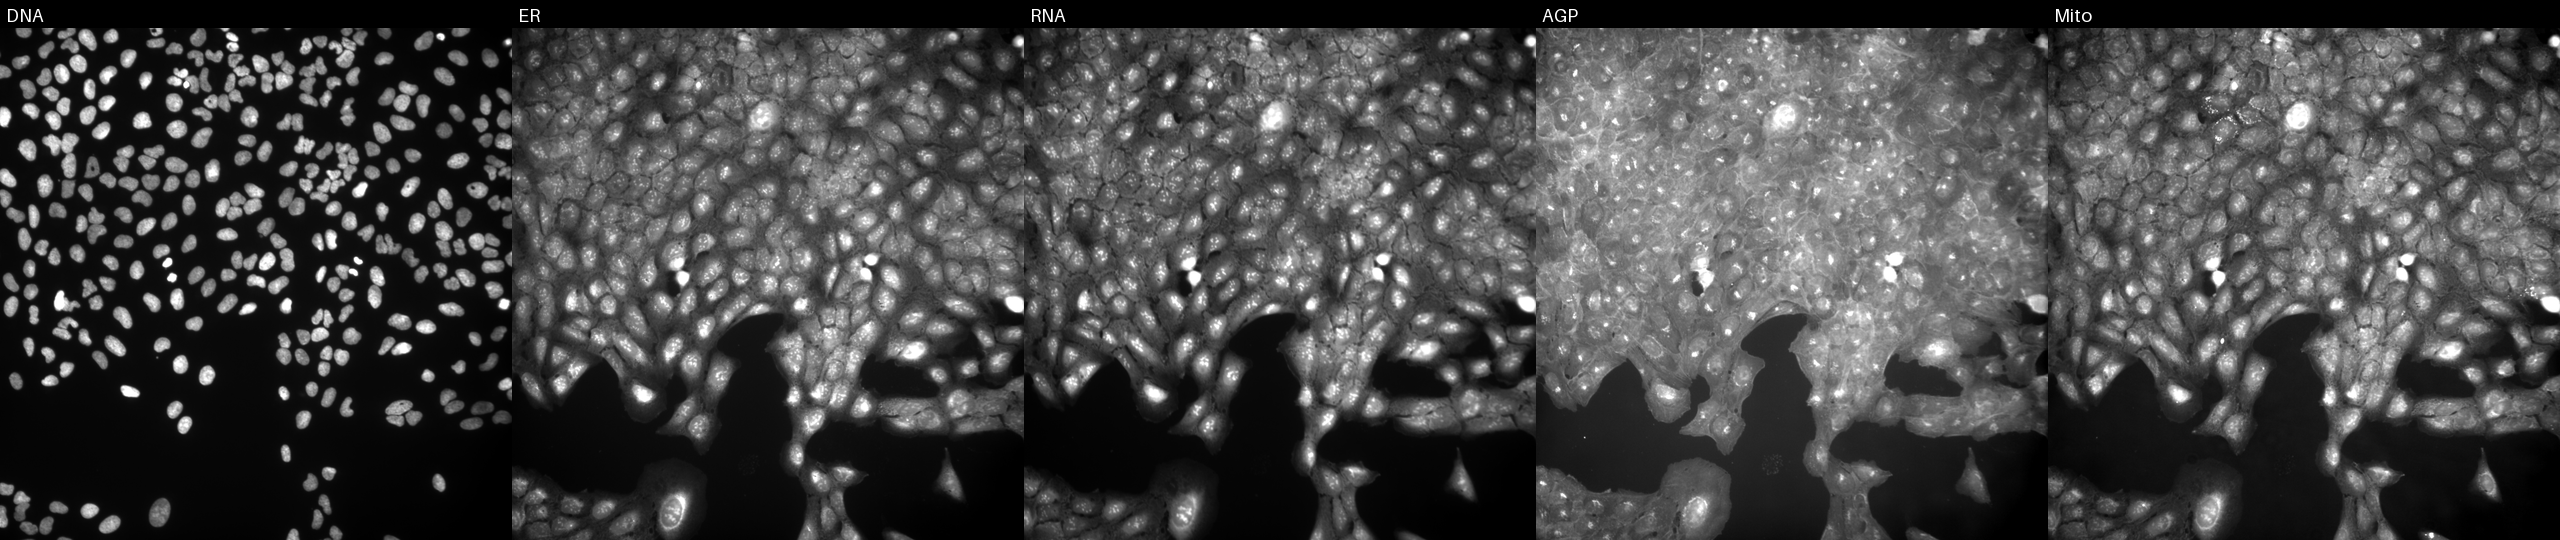
This image strip shows the five Cell Painting channels for a single field of U2OS cells treated with a small-molecule compound (InChIKey OMQUCSOKBPQOOW-UHFFFAOYSA-N) (JUMP id JCP2022_064787). From left to right: DNA (nuclei); ER (endoplasmic reticulum); RNA (nucleoli and cytoplasmic RNA); AGP (actin cytoskeleton, Golgi, and plasma membrane); Mito (mitochondria). Source 9, plate GR00003382, well I37.